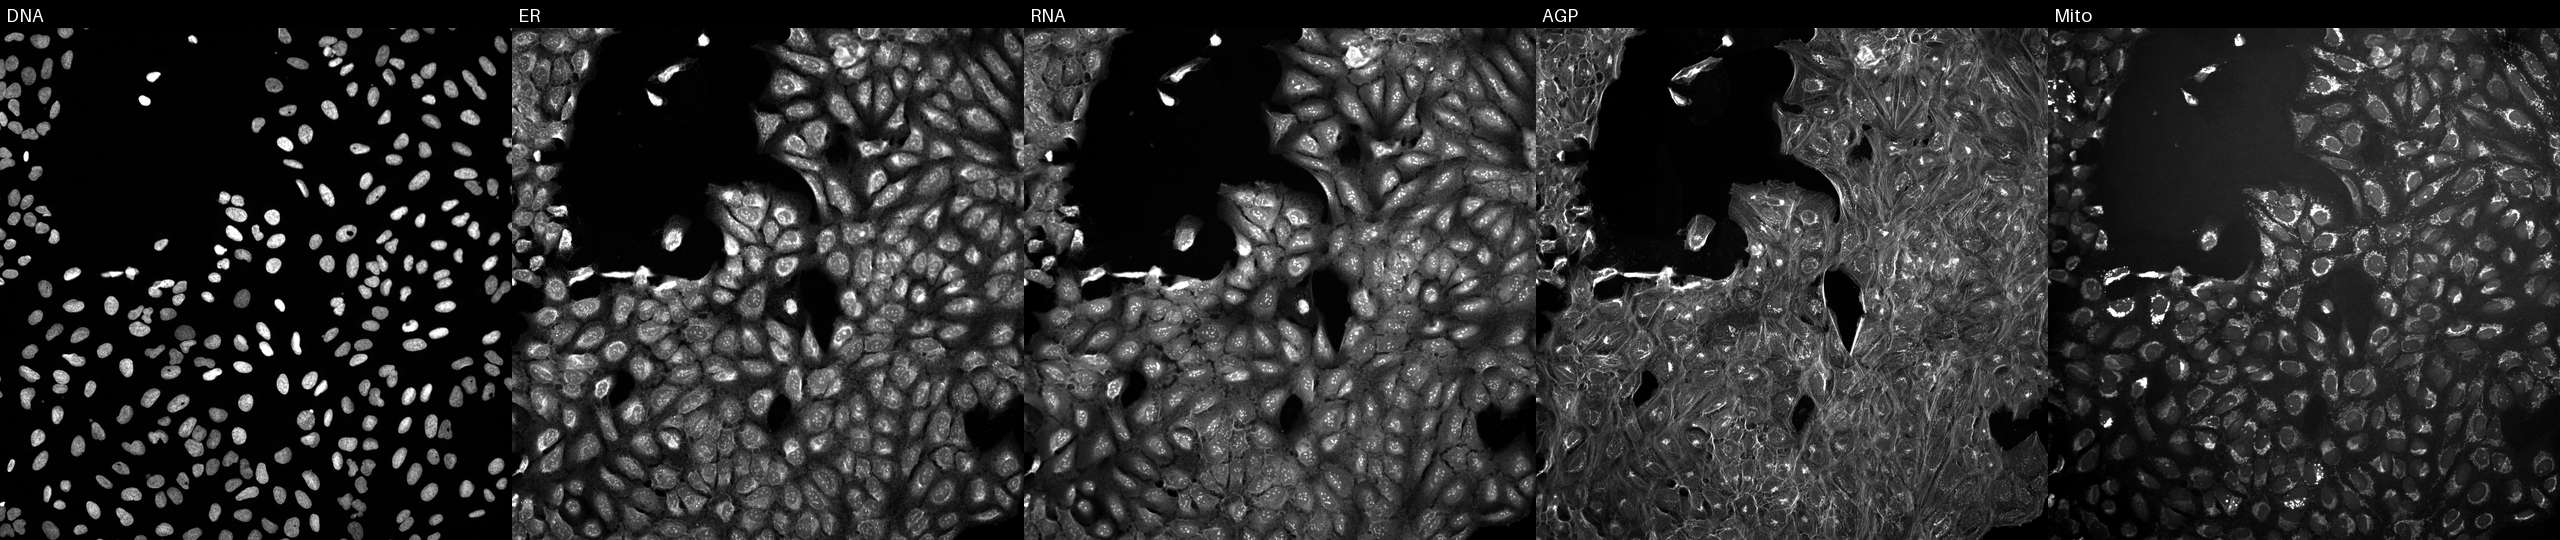
JUMP Cell Painting — COMPOUND plate. U2OS cells perturbed with a small-molecule compound [SMILES: Cc1cc(-c2cc(F)cc3c2OC(CNC(=O)C2CCC2)C3)ccc1F]. From left to right: DNA (nuclei); ER (endoplasmic reticulum); RNA (nucleoli and cytoplasmic RNA); AGP (actin cytoskeleton, Golgi, and plasma membrane); Mito (mitochondria). Source 10, plate Dest210531-152324, well I08.